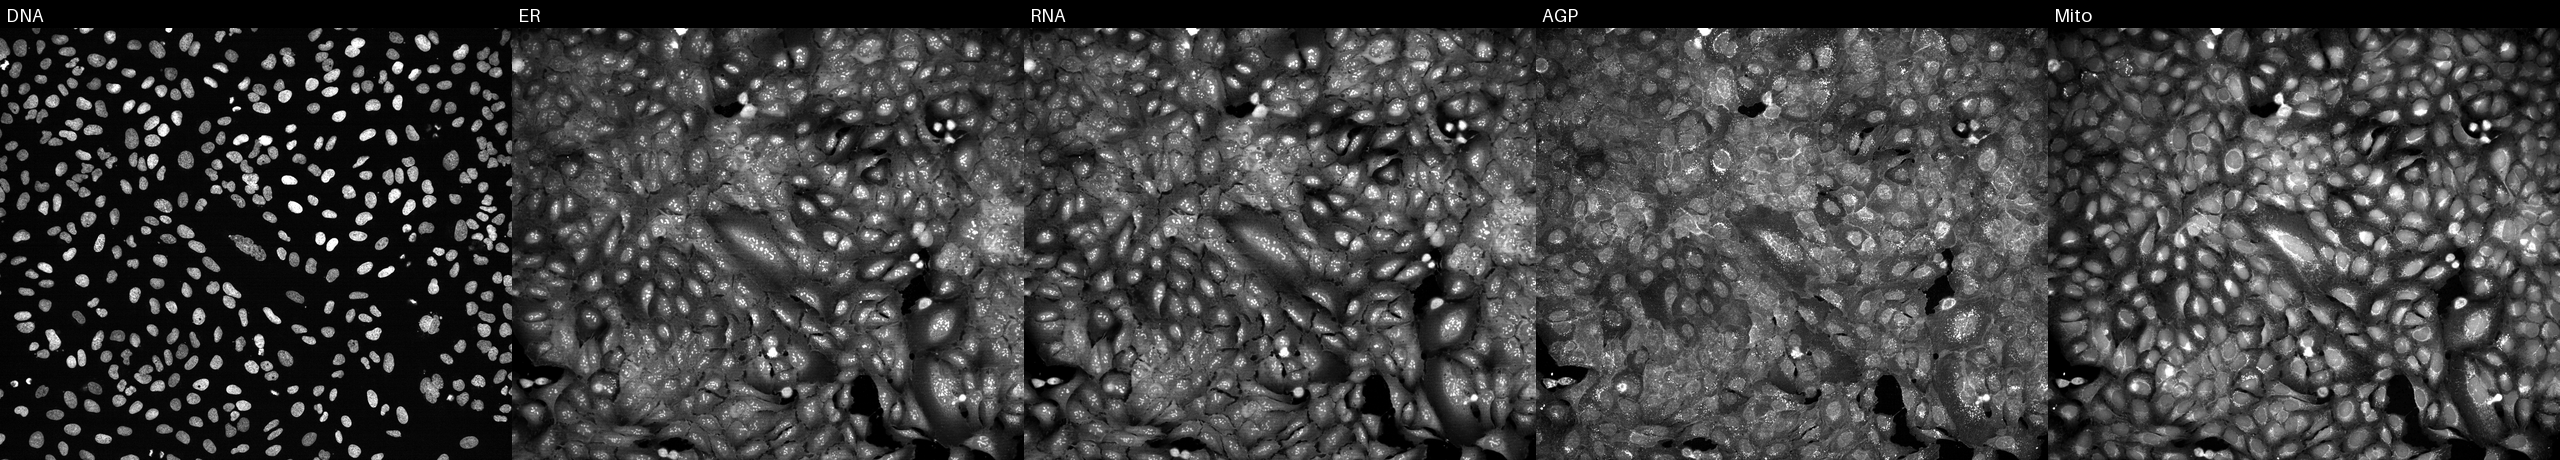
This image strip shows the five Cell Painting channels for a single field of U2OS cells CRISPR-edited to disrupt ACSL3. Panels show, left to right, DNA (nuclei); ER (endoplasmic reticulum); RNA (nucleoli and cytoplasmic RNA); AGP (actin cytoskeleton, Golgi, and plasma membrane); Mito (mitochondria).